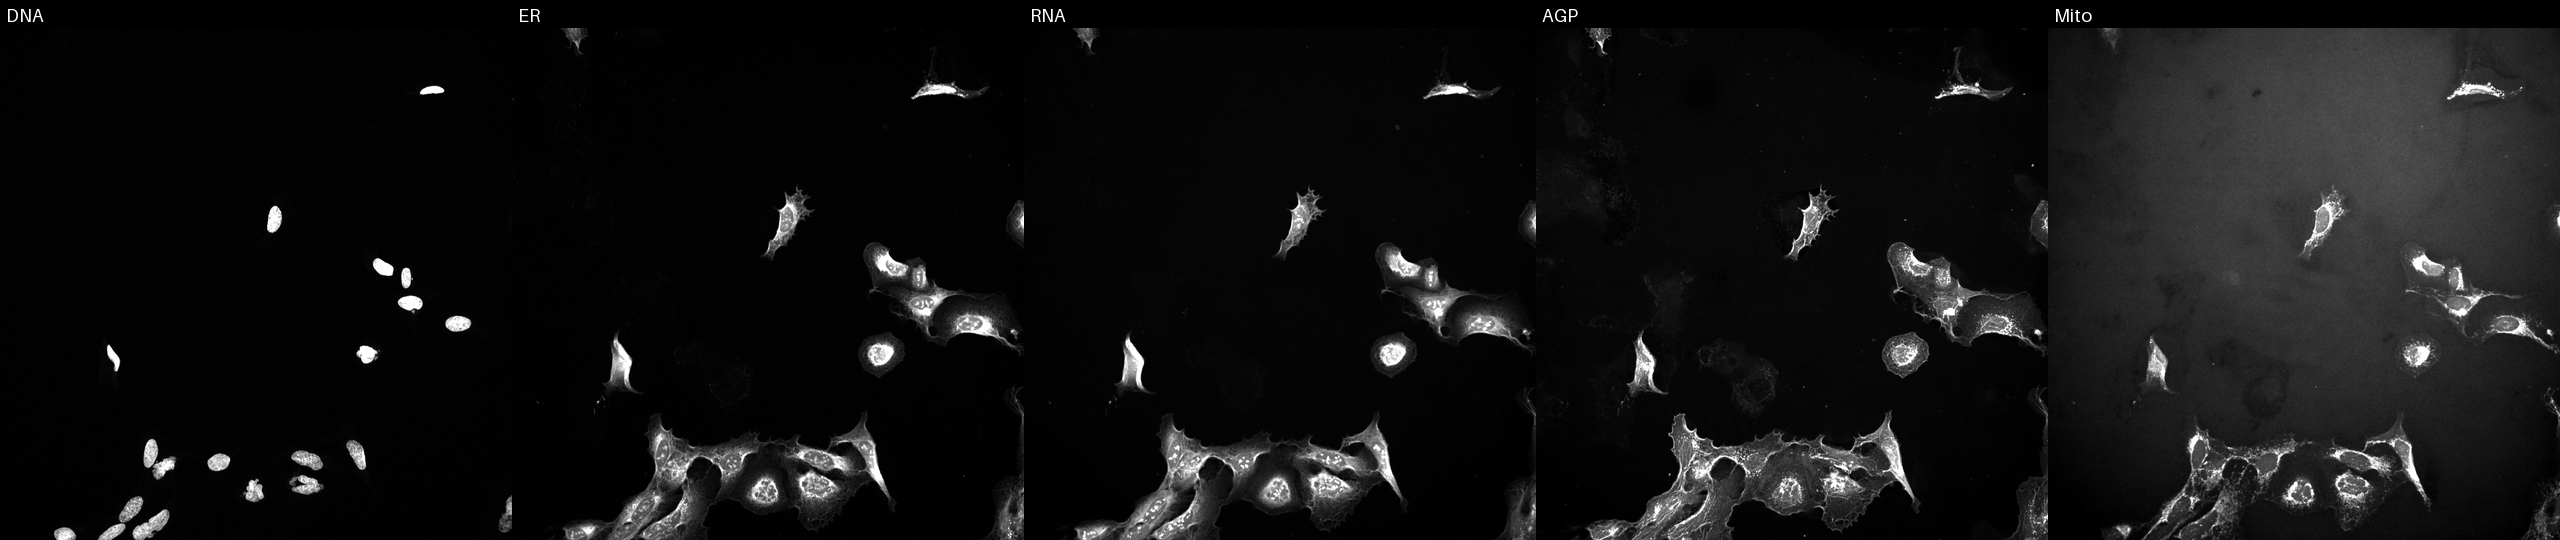
High-content fluorescence microscopy (Cell Painting). Cell line: U2OS. Perturbation: perturbed with a small-molecule compound (InChIKey GQXSULRYFDAMOO-UHFFFAOYSA-N). From left to right: DNA (nuclei); ER (endoplasmic reticulum); RNA (nucleoli and cytoplasmic RNA); AGP (actin cytoskeleton, Golgi, and plasma membrane); Mito (mitochondria).